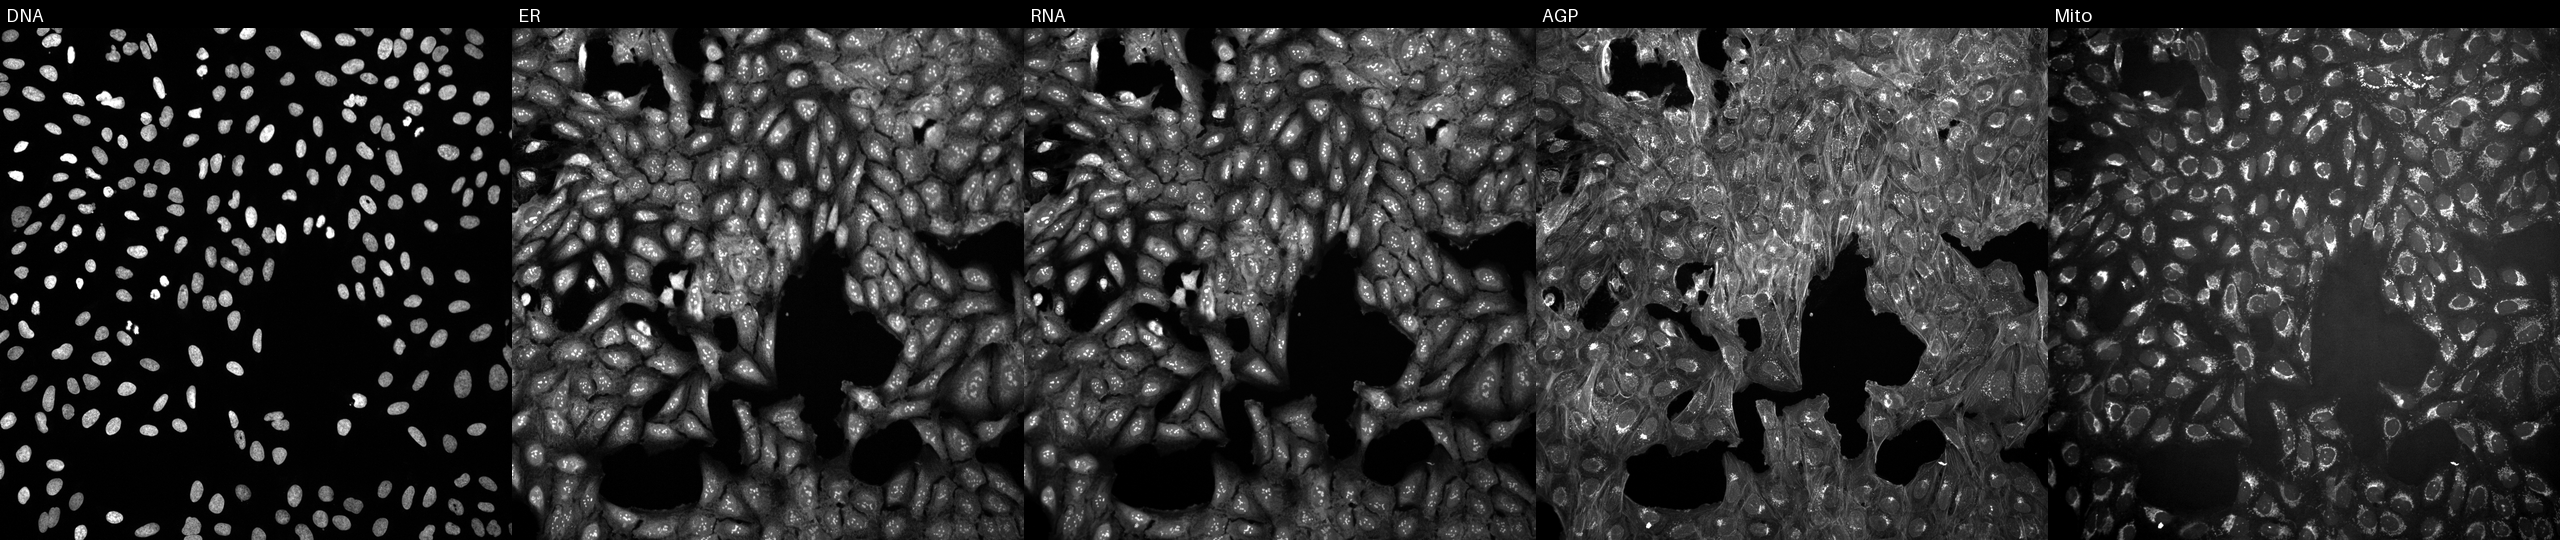
JUMP Cell Painting — COMPOUND plate. U2OS cells in an empty control well (no perturbation). The five panels, left to right, show DNA, ER, RNA, AGP, and Mito.